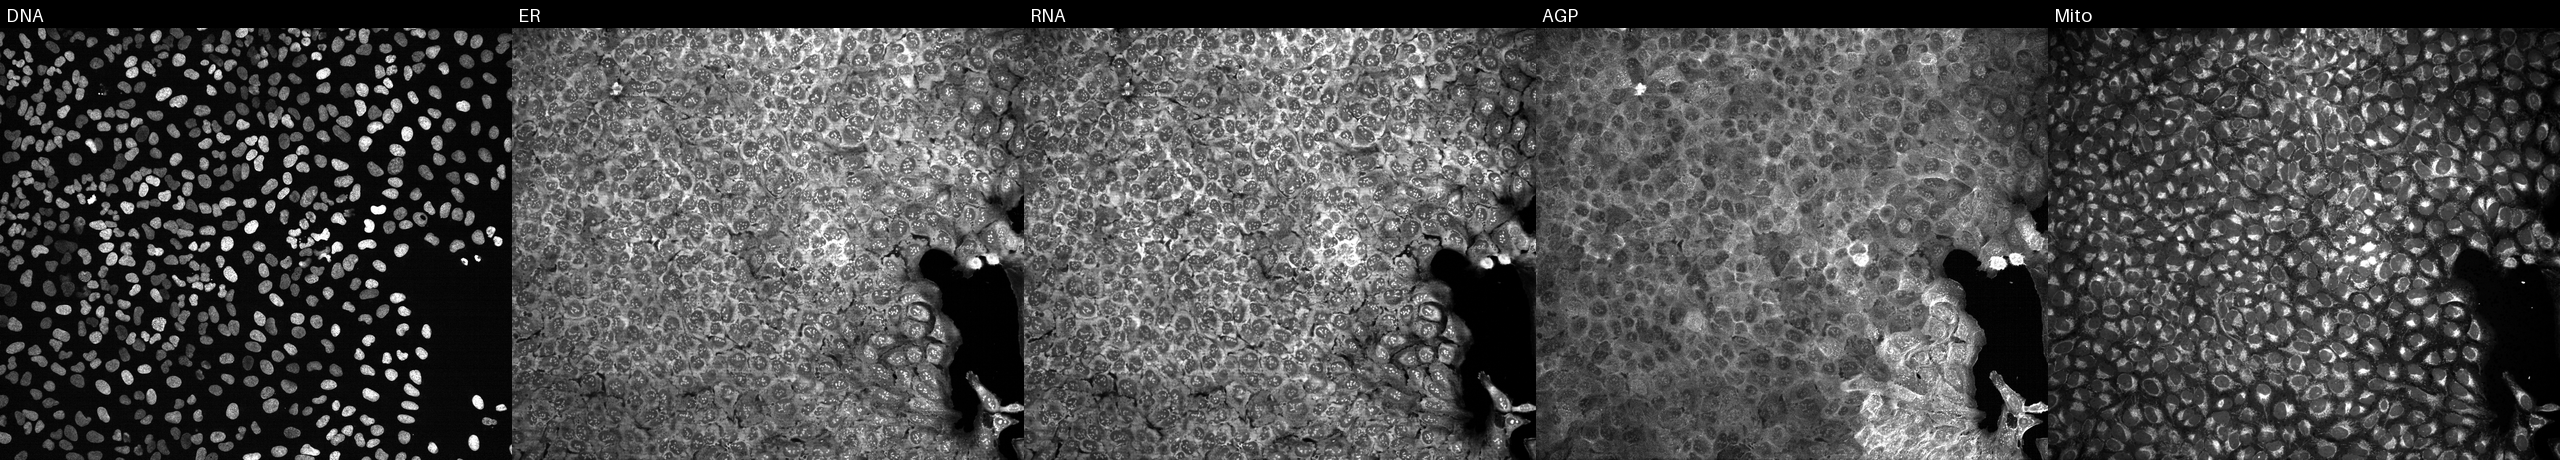
From left to right: DNA (nuclei); ER (endoplasmic reticulum); RNA (nucleoli and cytoplasmic RNA); AGP (actin cytoskeleton, Golgi, and plasma membrane); Mito (mitochondria). U2OS osteosarcoma cells with no CRISPR guide (negative control) (JUMP id JCP2022_800001). Cell Painting assay, JUMP-CP dataset. Source 13, plate CP-CC9-R2-02, well H02.